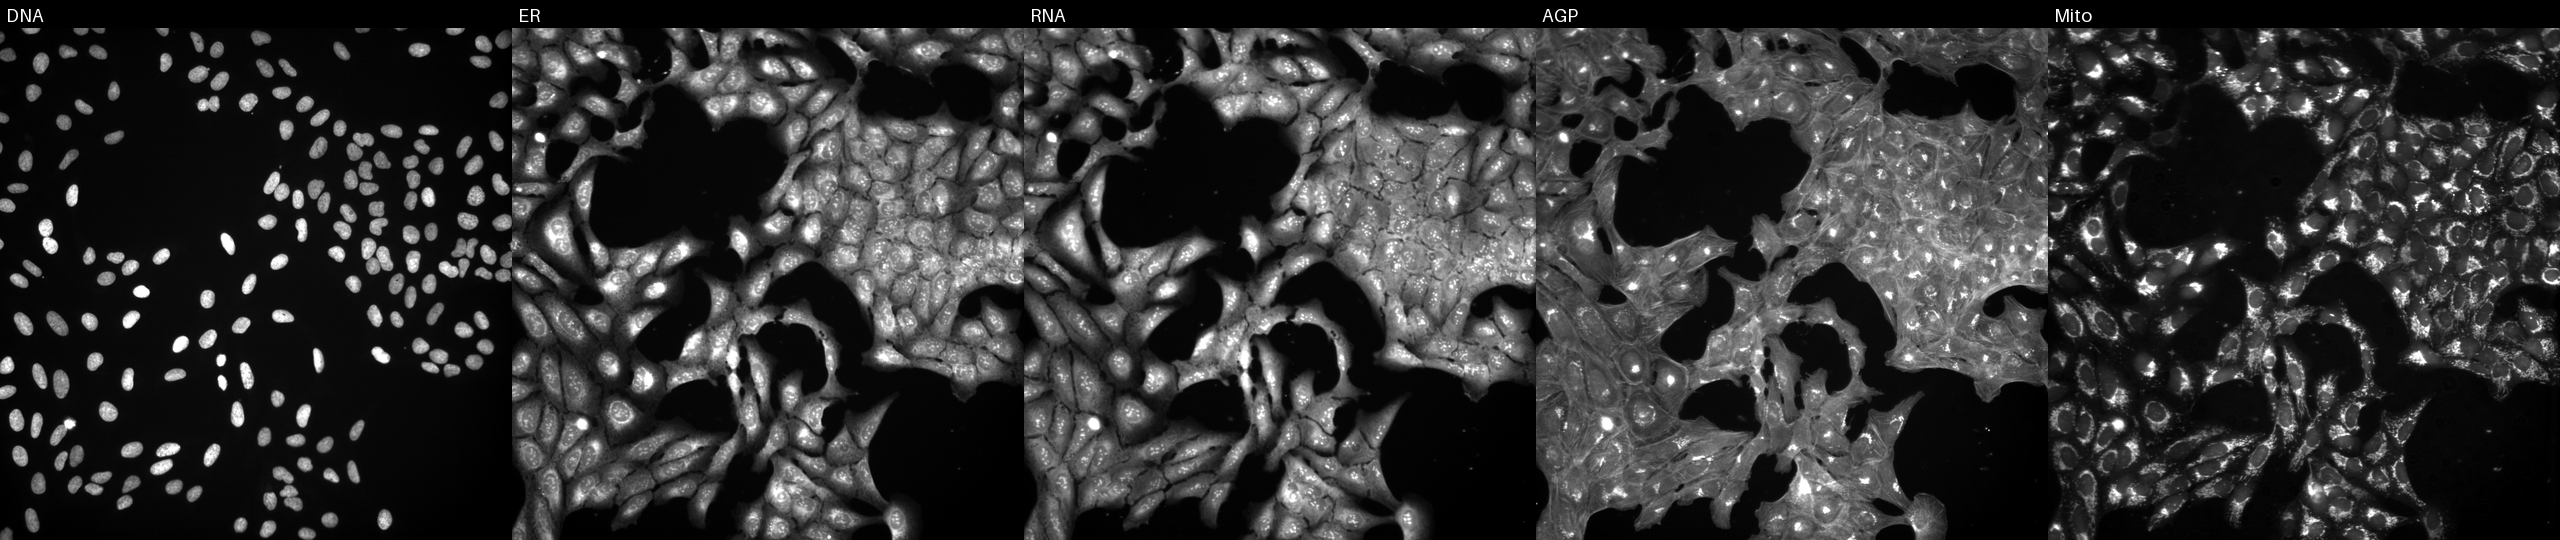
JUMP Cell Painting — COMPOUND plate. U2OS cells exposed to a small-molecule compound (InChIKey ADCGDNGUQVCVFN-UHFFFAOYSA-N) [SMILES: COC(=O)C=C1SC(=Nc2ccc(OC)cc2)NC1=O] (JUMP id JCP2022_000608). From left to right: Hoechst 33342, concanavalin A, SYTO 14, phalloidin and WGA, MitoTracker.